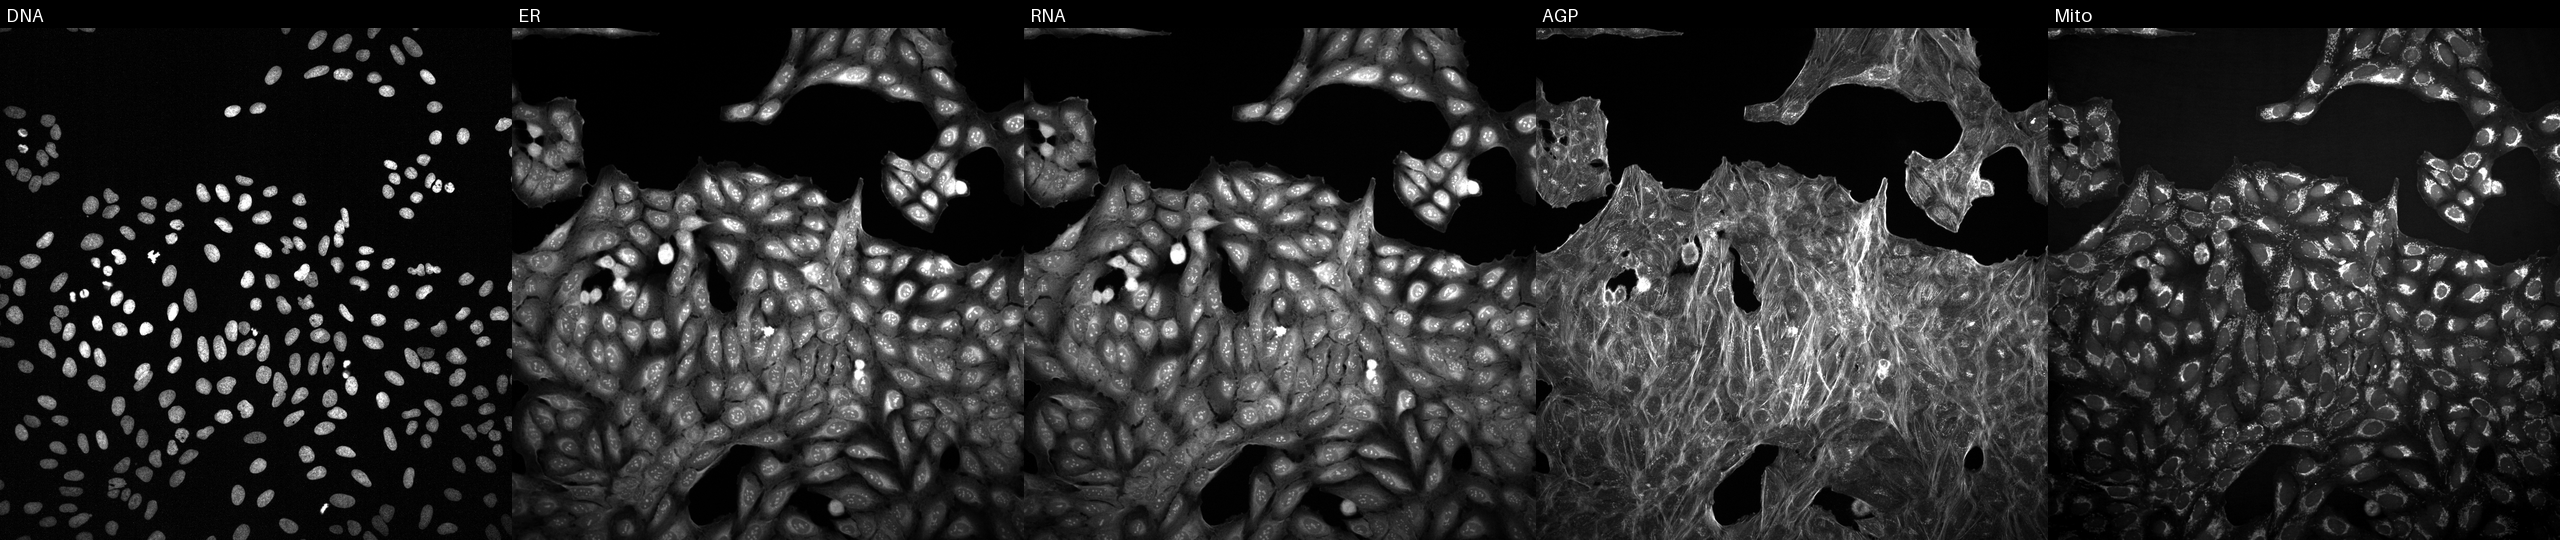
Five-channel Cell Painting image of U2OS cells treated with a small-molecule compound (JUMP id JCP2022_009419). The five panels, left to right, show DNA, ER, RNA, AGP, and Mito.